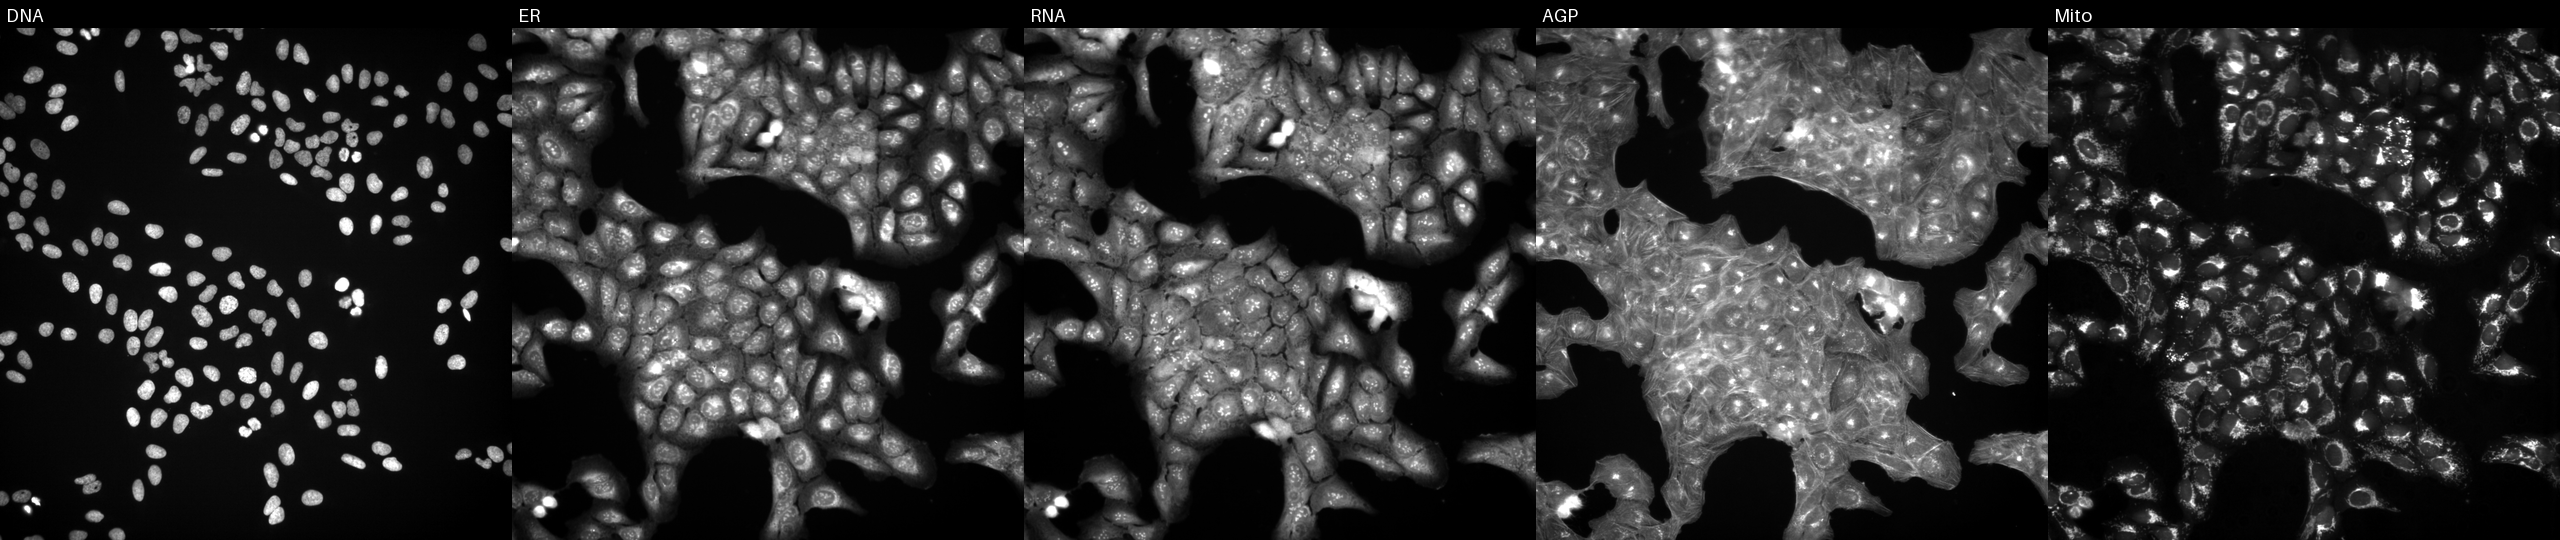
JUMP Cell Painting — TARGET2 plate. U2OS cells exposed to a small-molecule compound (InChIKey LSFLAQVDISHMNB-UHFFFAOYSA-N) [SMILES: N=c1[nH]cnc2c1c(-c1cccc(OCc3ccccc3)c1)cn2C1CC(CN2CCCC2)C1] (JUMP id JCP2022_051415). From left to right: DNA, ER, RNA, AGP, and Mito. Source 3, plate JCPQC051, well H14.